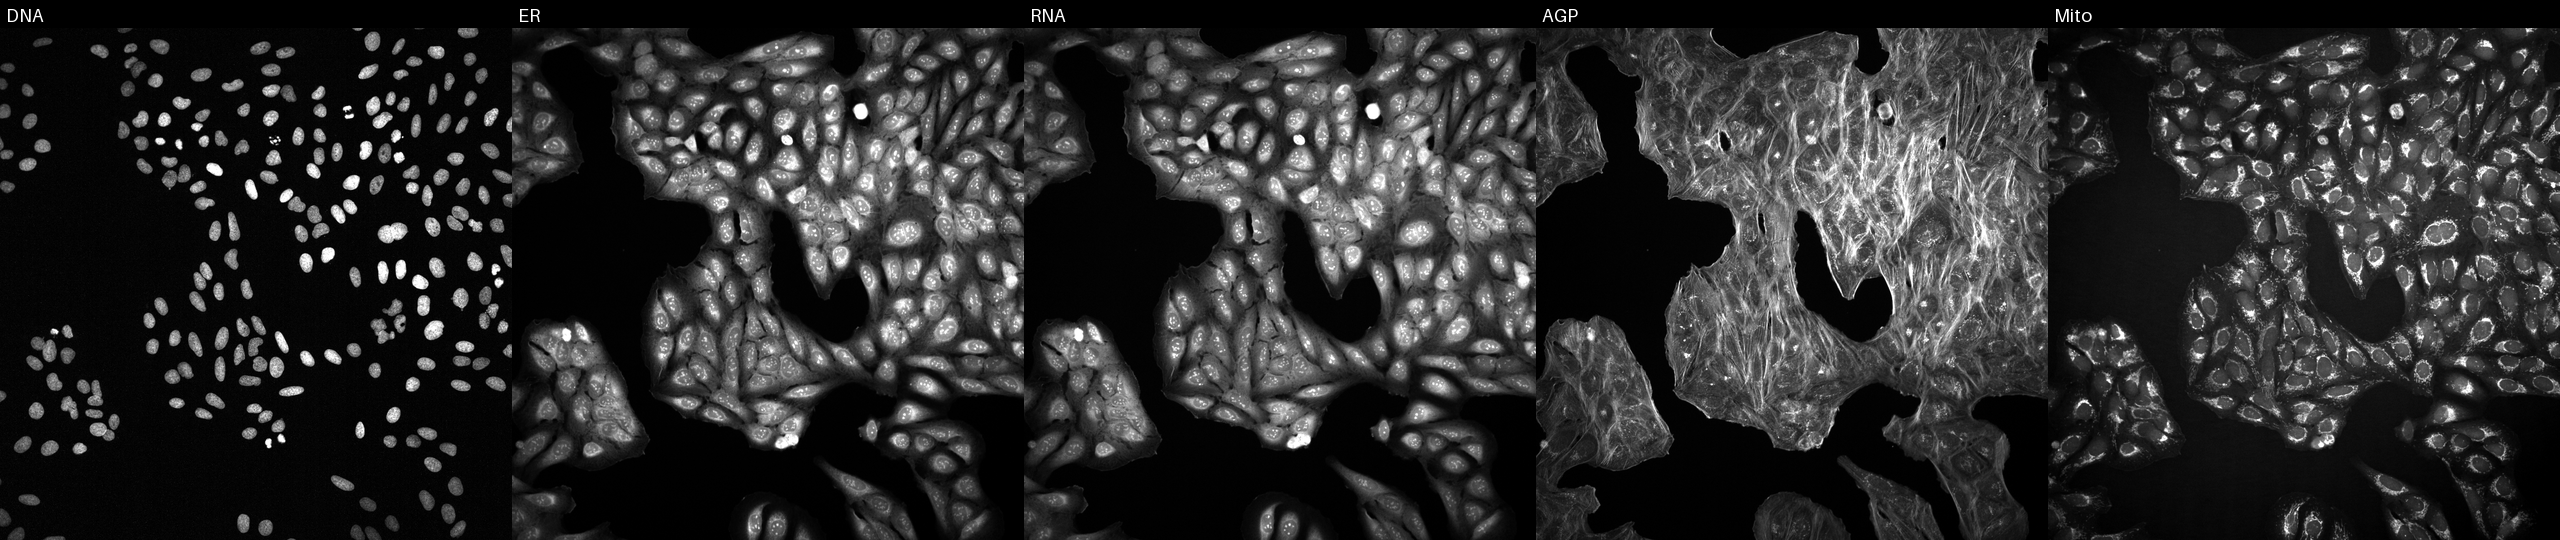
Five-channel Cell Painting image of U2OS cells exposed to DMSO alone as a negative control (JUMP id JCP2022_033924). The five panels, left to right, show DNA, ER, RNA, AGP, and Mito.